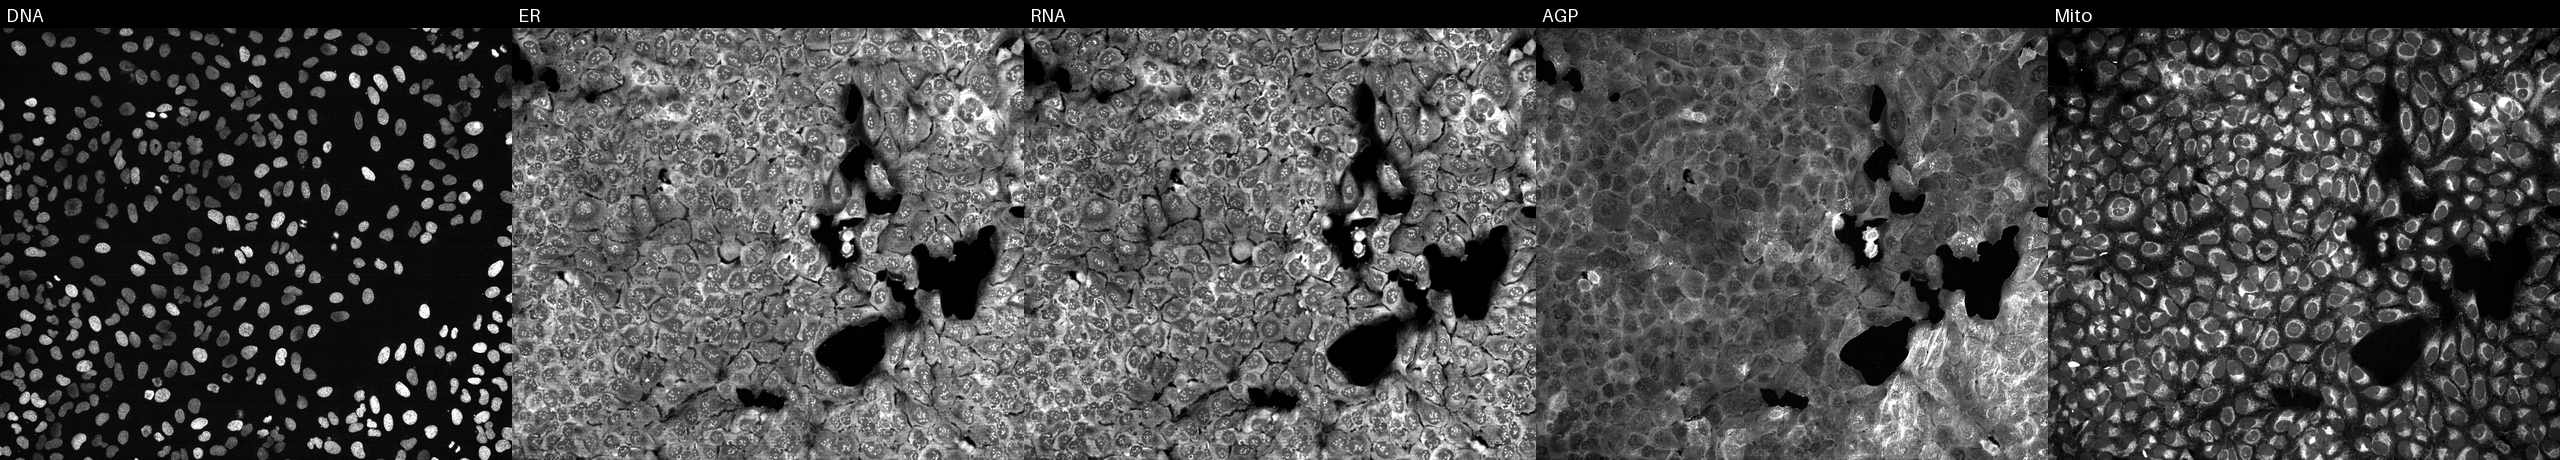
Channels (left→right): DNA (nuclei); ER (endoplasmic reticulum); RNA (nucleoli and cytoplasmic RNA); AGP (actin cytoskeleton, Golgi, and plasma membrane); Mito (mitochondria). U2OS osteosarcoma cells following CRISPR knockout of AANAT (JUMP id JCP2022_800011). Cell Painting assay, JUMP-CP dataset. Source 13, plate CP-CC9-R2-01, well E09.